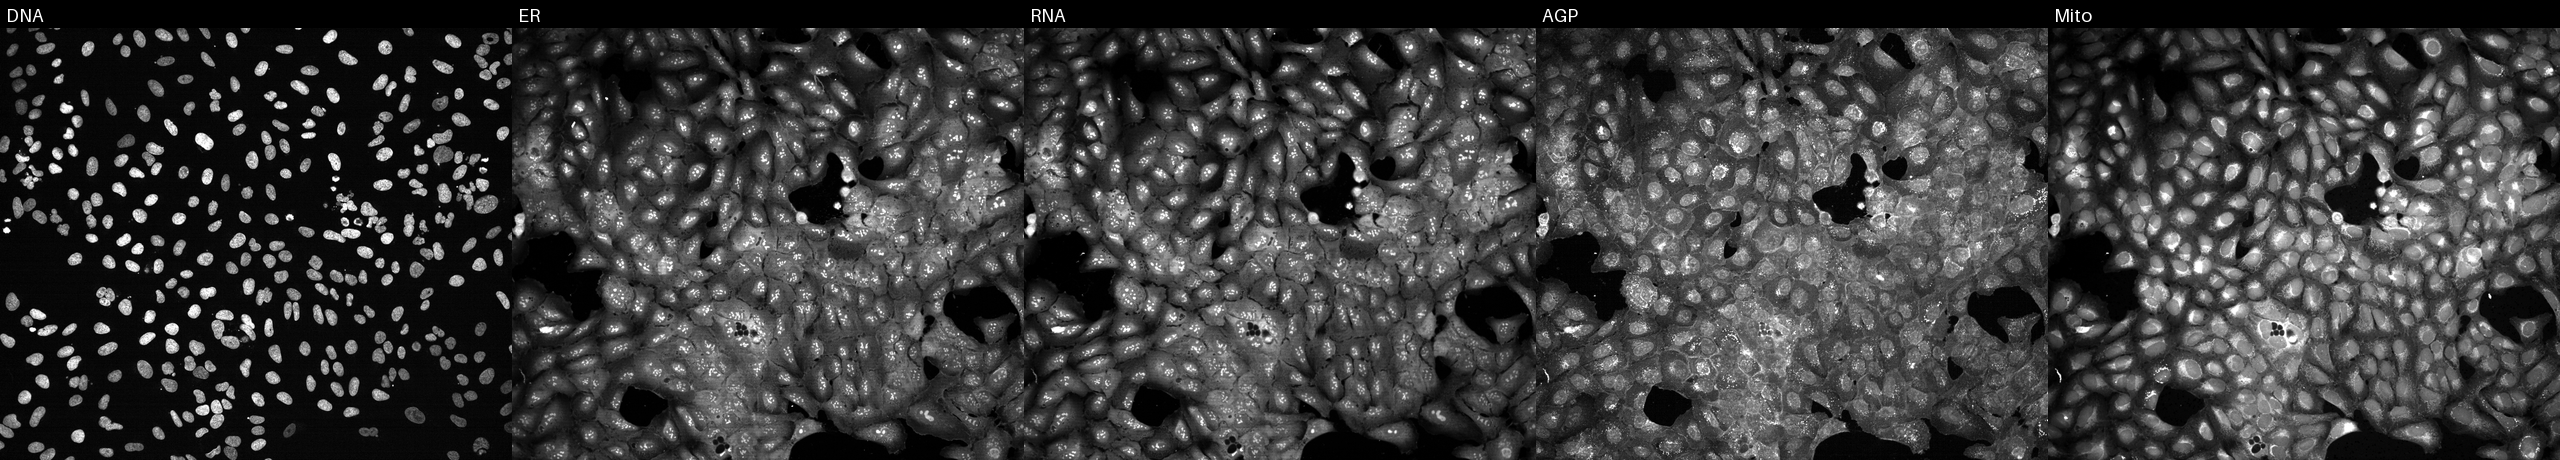
U2OS cells, Cell Painting assay, CRISPR-edited to disrupt HSD17B11. From left to right: DNA (nuclei); ER (endoplasmic reticulum); RNA (nucleoli and cytoplasmic RNA); AGP (actin cytoskeleton, Golgi, and plasma membrane); Mito (mitochondria). Each panel is percentile-stretched 16-bit fluorescence.